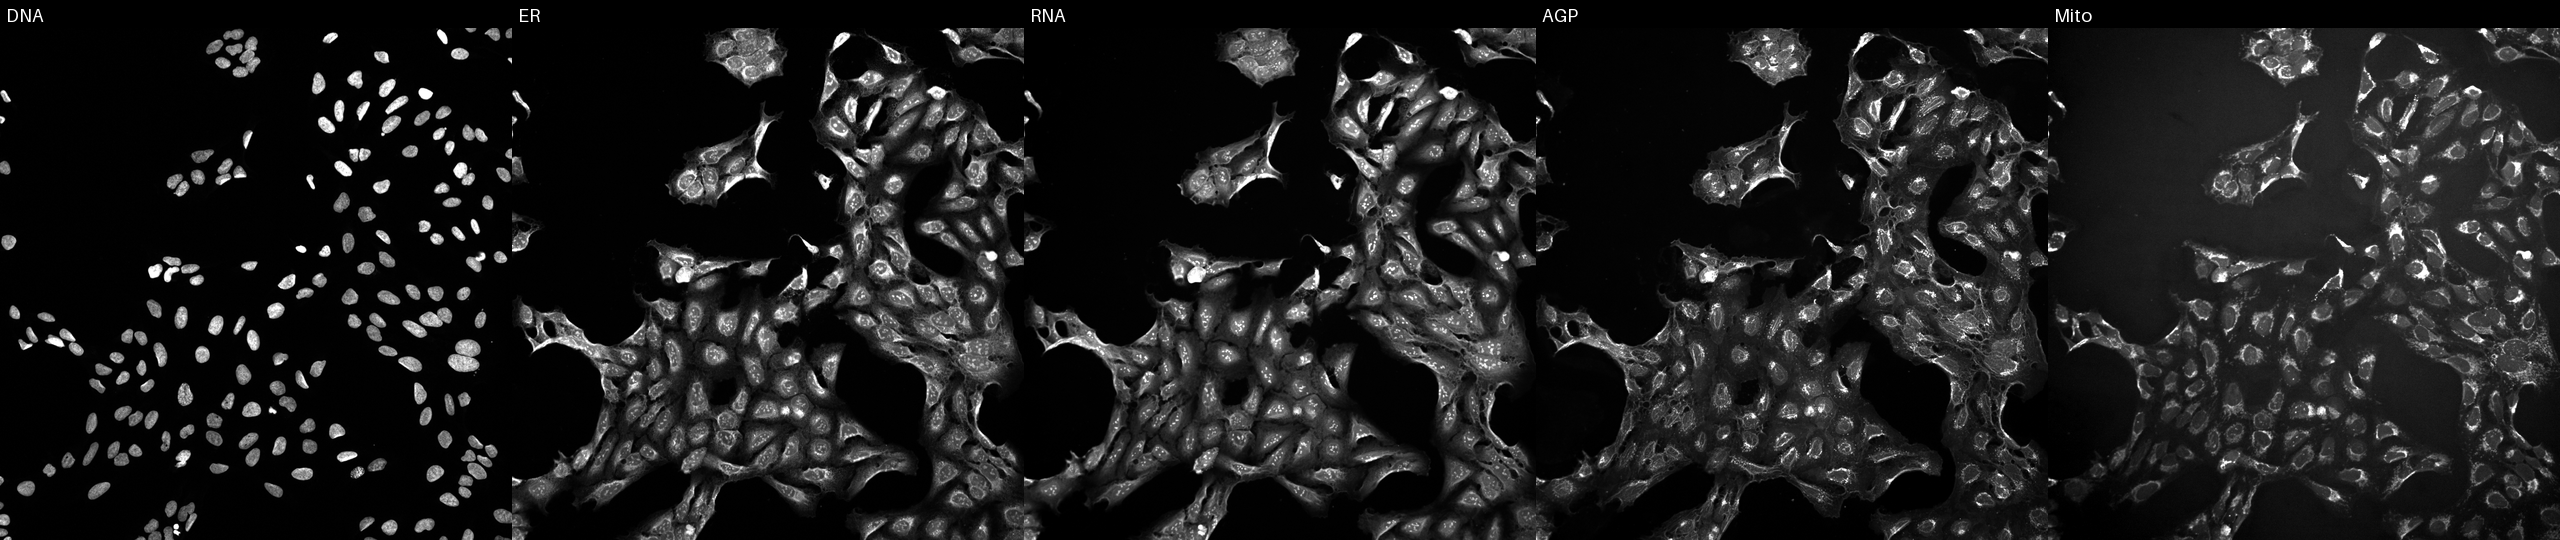
Five-channel Cell Painting image of U2OS cells exposed to a small-molecule compound (InChIKey RYMZZMVNJRMUDD-UHFFFAOYSA-N) [SMILES: CCC(C)(C)C(=O)OC1CC(C)C=C2C=CC(C)C(CCC3CC(O)CC(=O)O3)C21] (JUMP id JCP2022_081555). From left to right: Hoechst 33342, concanavalin A, SYTO 14, phalloidin and WGA, MitoTracker. Source 10, plate Dest210803-153958, well N02.